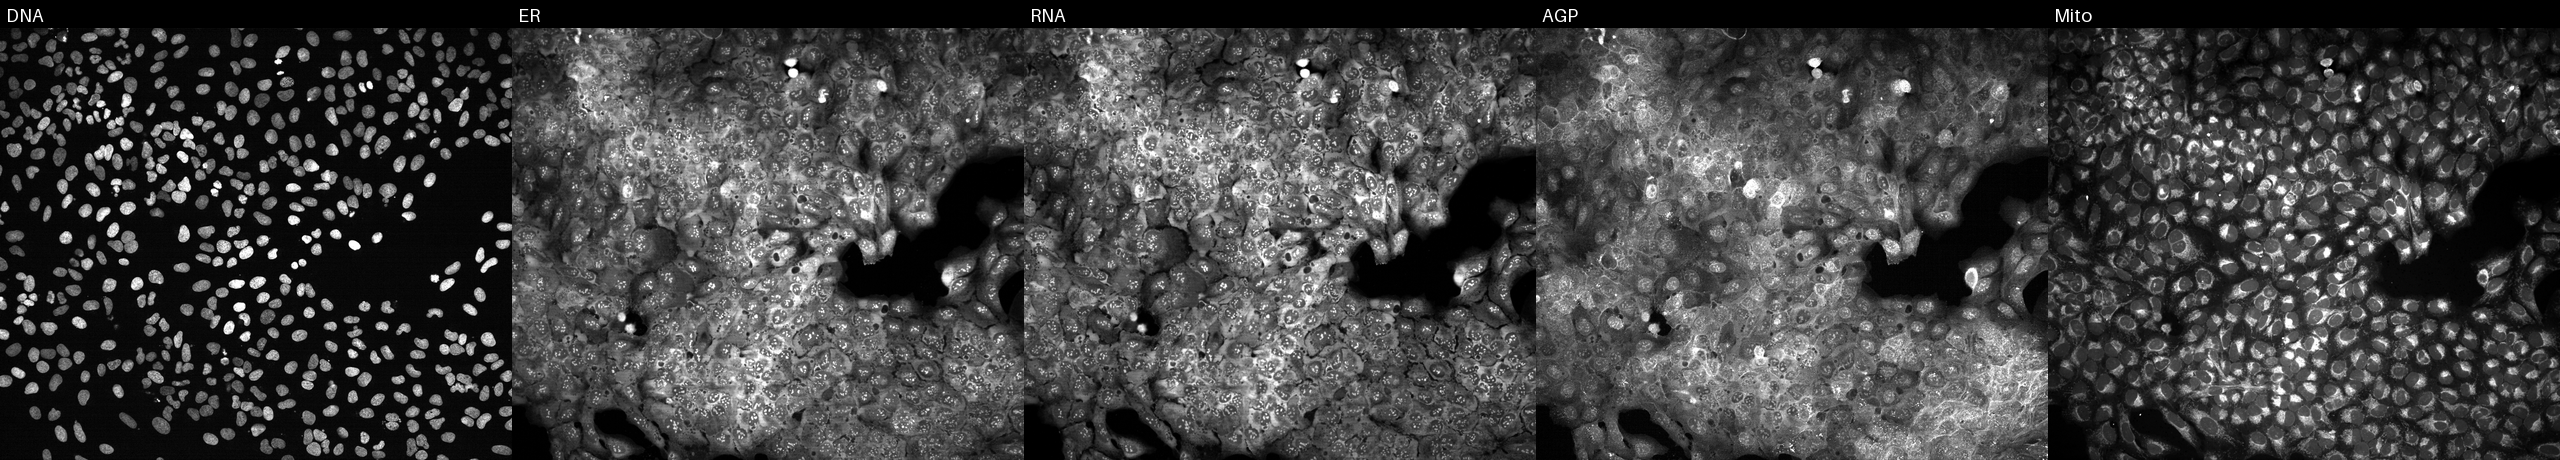
JUMP Cell Painting — CRISPR plate. U2OS cells CRISPR-edited to disrupt CHML (JUMP id JCP2022_801301). Panels show, left to right, DNA (nuclei); ER (endoplasmic reticulum); RNA (nucleoli and cytoplasmic RNA); AGP (actin cytoskeleton, Golgi, and plasma membrane); Mito (mitochondria).